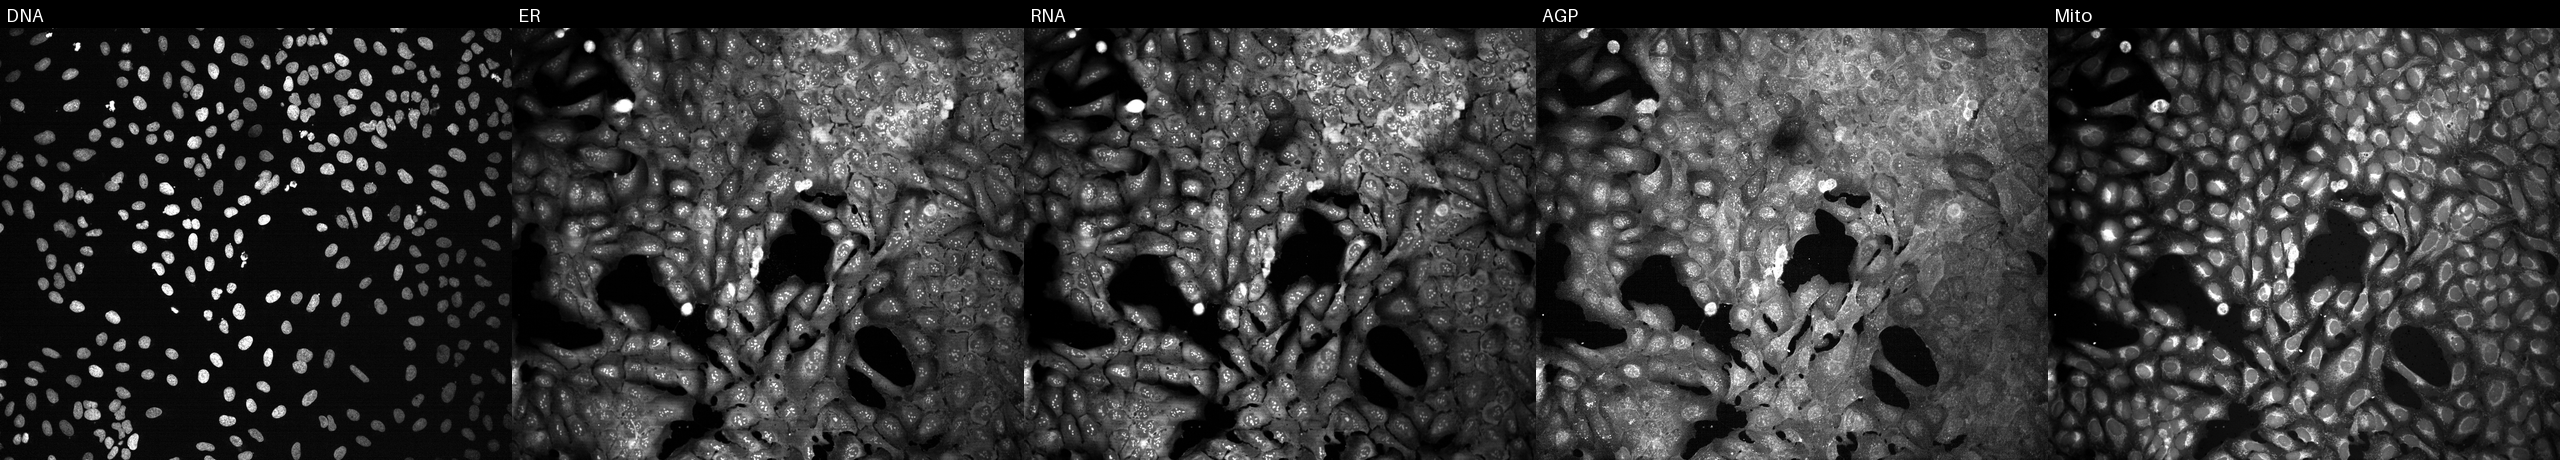
Channels (left→right): DNA (nuclei); ER (endoplasmic reticulum); RNA (nucleoli and cytoplasmic RNA); AGP (actin cytoskeleton, Golgi, and plasma membrane); Mito (mitochondria). U2OS osteosarcoma cells CRISPR-edited to disrupt RALGPS2. Cell Painting assay, JUMP-CP dataset.